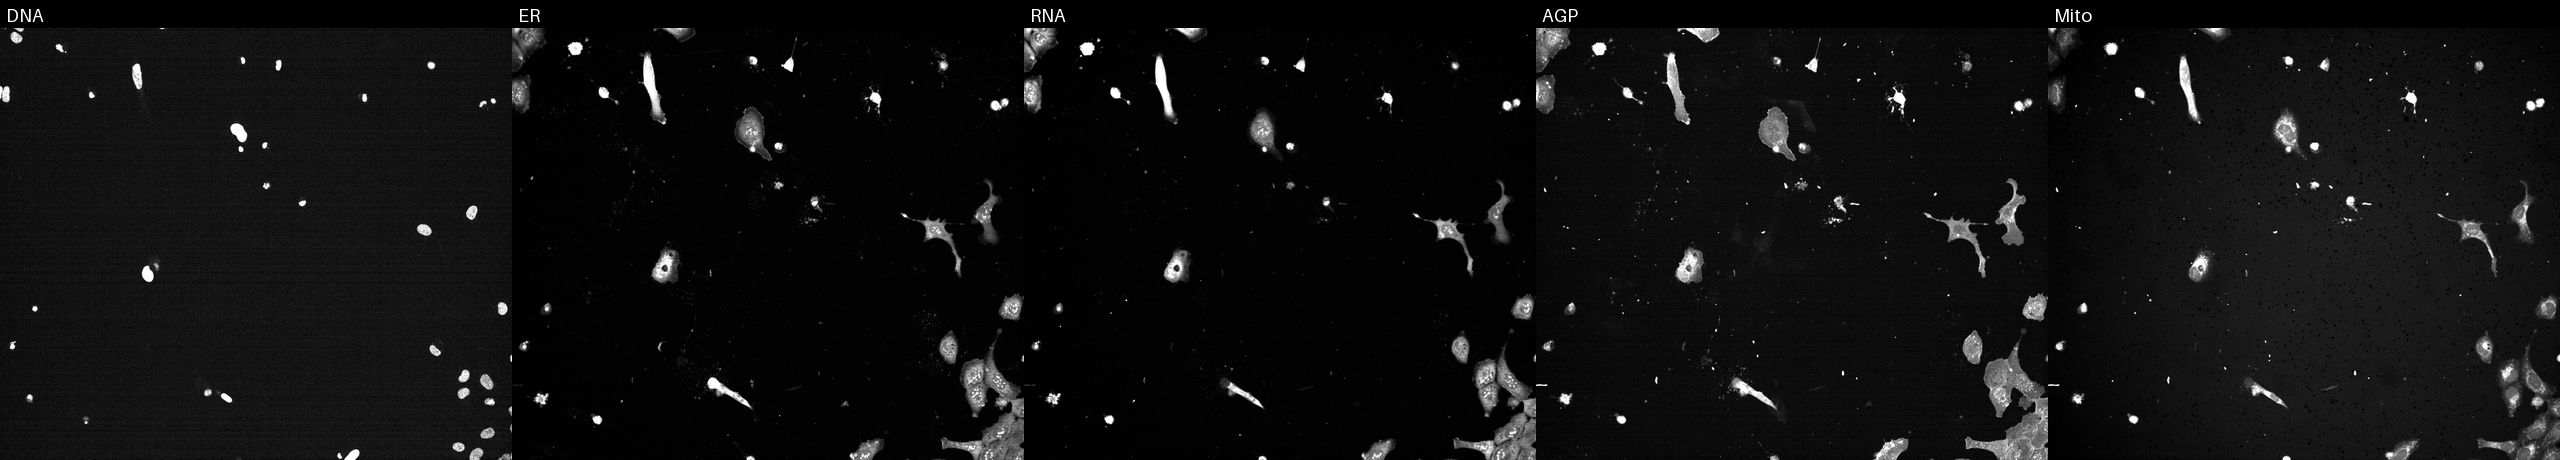
Five-channel Cell Painting image of U2OS cells CRISPR-edited to disrupt POLR2A (JUMP id JCP2022_805342). From left to right: DNA (nuclei); ER (endoplasmic reticulum); RNA (nucleoli and cytoplasmic RNA); AGP (actin cytoskeleton, Golgi, and plasma membrane); Mito (mitochondria). Source 13, plate CP-CC9-R5-01, well B15.